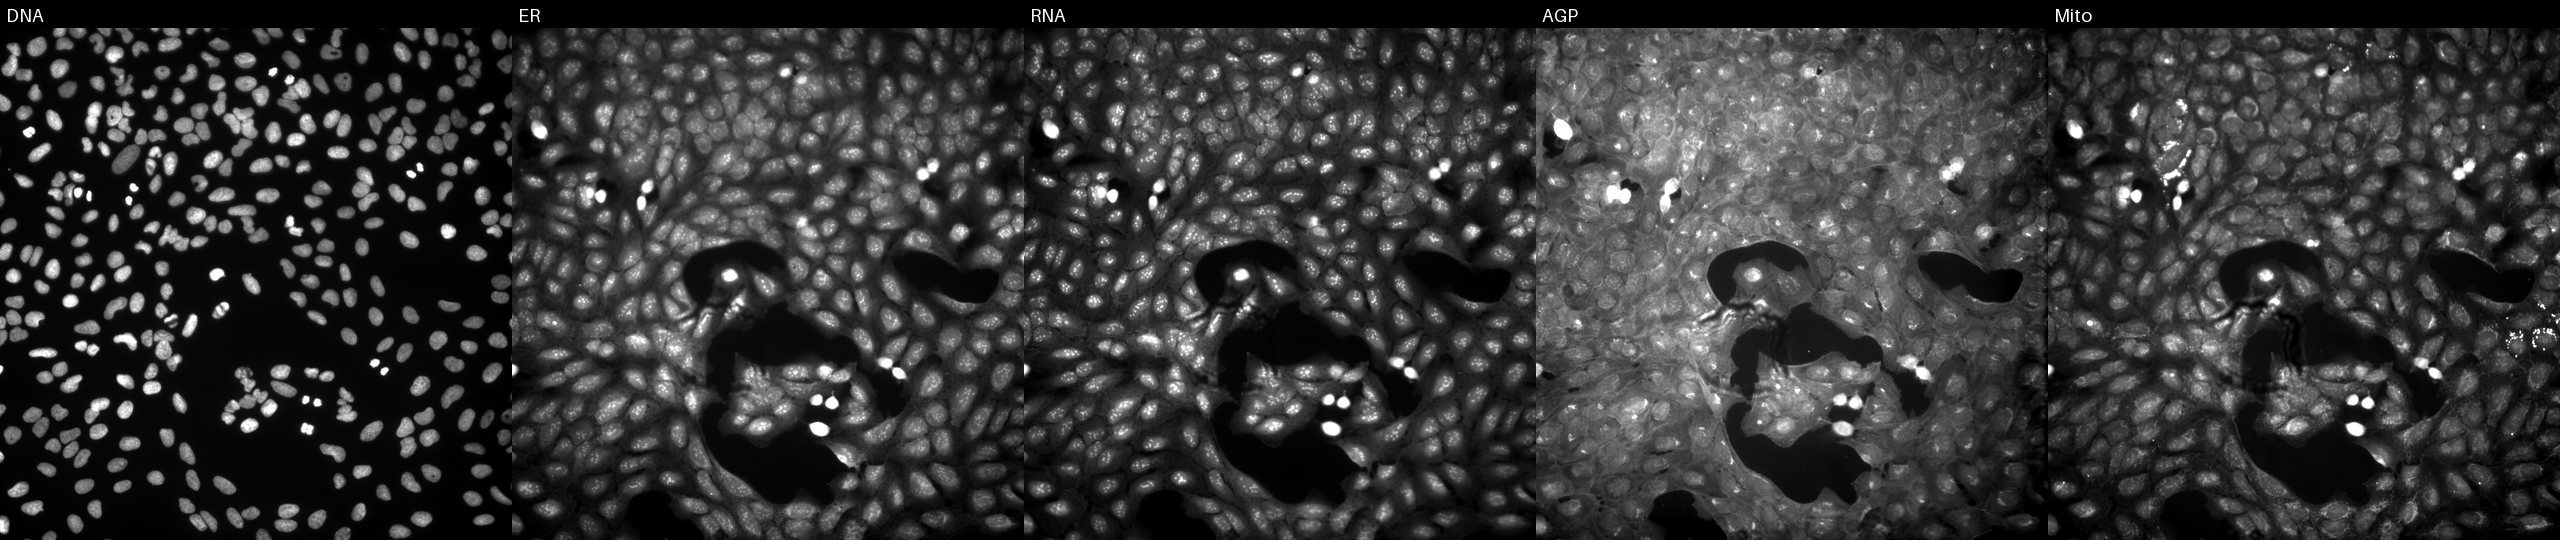
The five panels, left to right, show Hoechst 33342, concanavalin A, SYTO 14, phalloidin and WGA, MitoTracker. U2OS osteosarcoma cells perturbed with a small-molecule compound (InChIKey UKCSBMUWCSUAGT-UHFFFAOYSA-N). Cell Painting assay, JUMP-CP dataset. Source 9, plate GR00003382, well T35.